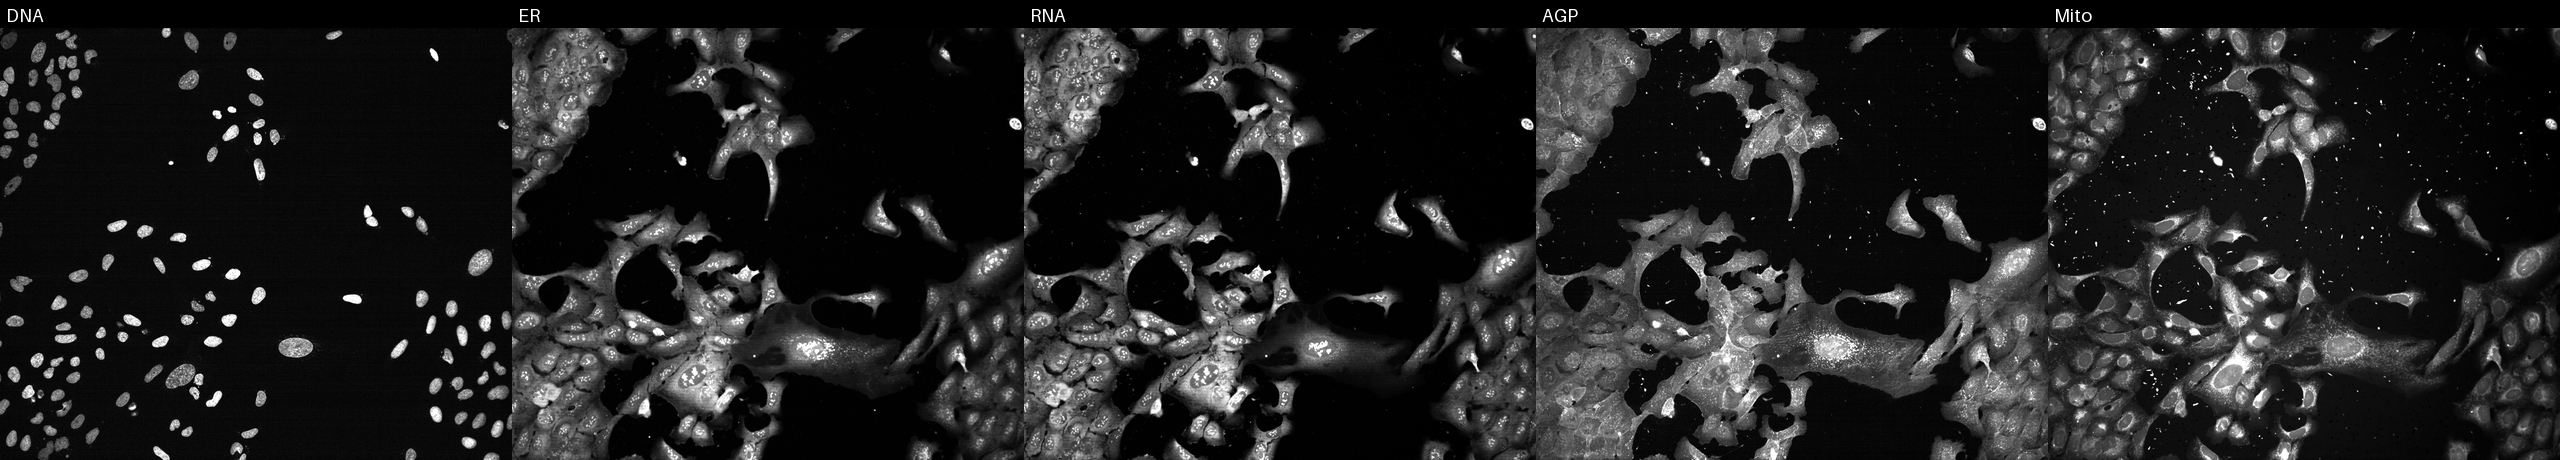
This image strip shows the five Cell Painting channels for a single field of U2OS cells following CRISPR knockout of ARL2. Channels (left→right): DNA, ER, RNA, AGP, and Mito. Source 13, plate CP-CC9-R5-01, well E03.